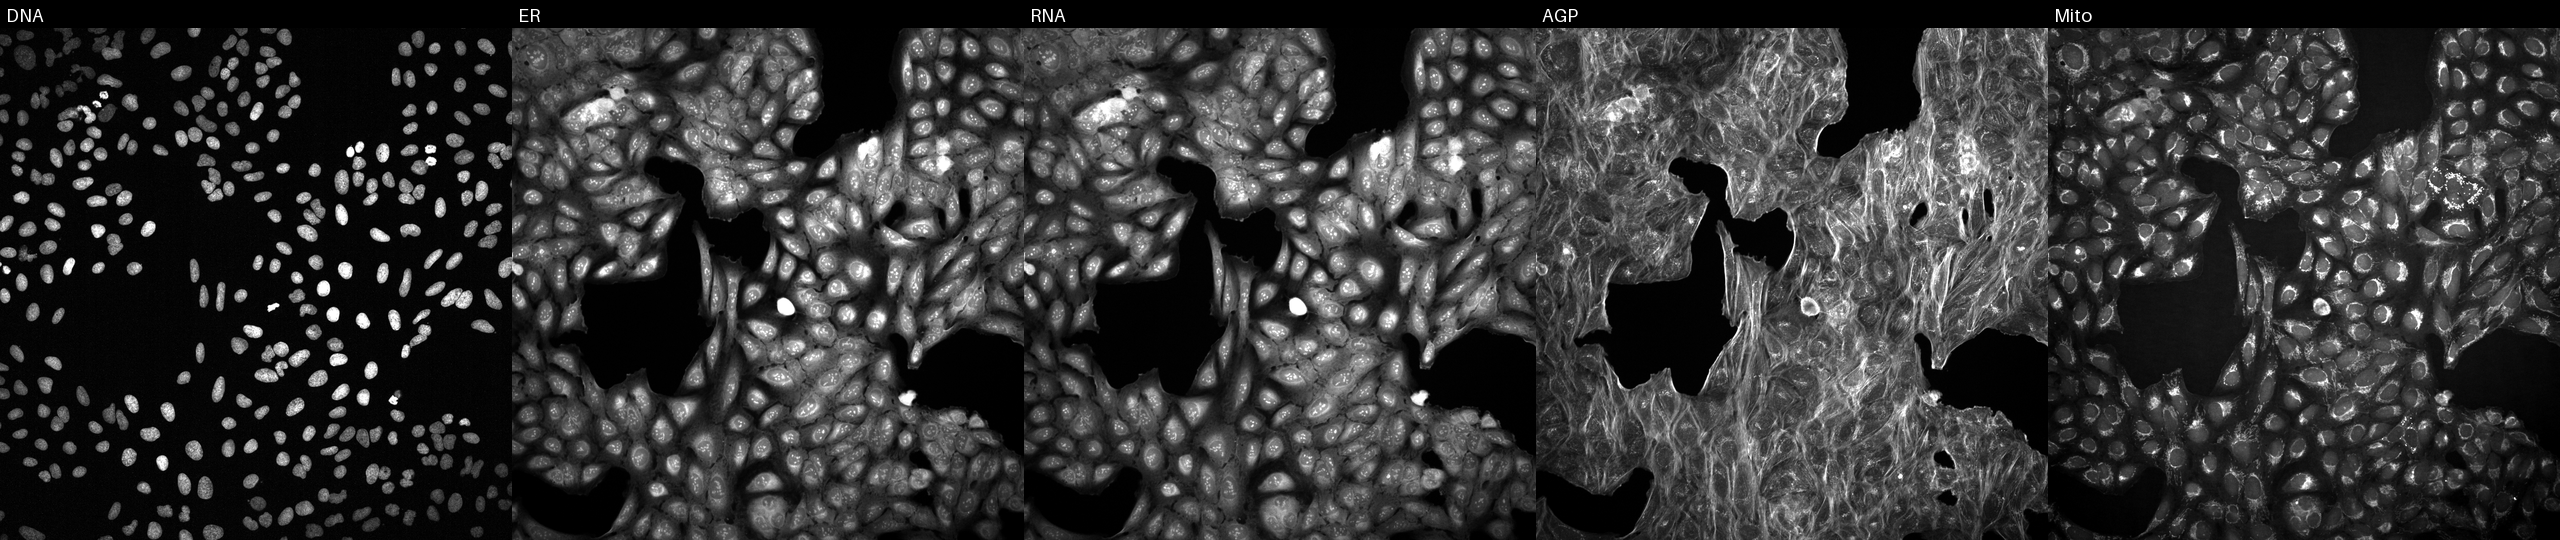
High-content fluorescence microscopy (Cell Painting). Cell line: U2OS. Perturbation: exposed to a small-molecule compound (InChIKey GCIPYEUVGUOZRQ-UHFFFAOYSA-N) (JUMP id JCP2022_024531). The five panels, left to right, show Hoechst 33342, concanavalin A, SYTO 14, phalloidin and WGA, MitoTracker. Source 2, plate 1053601756, well M21.